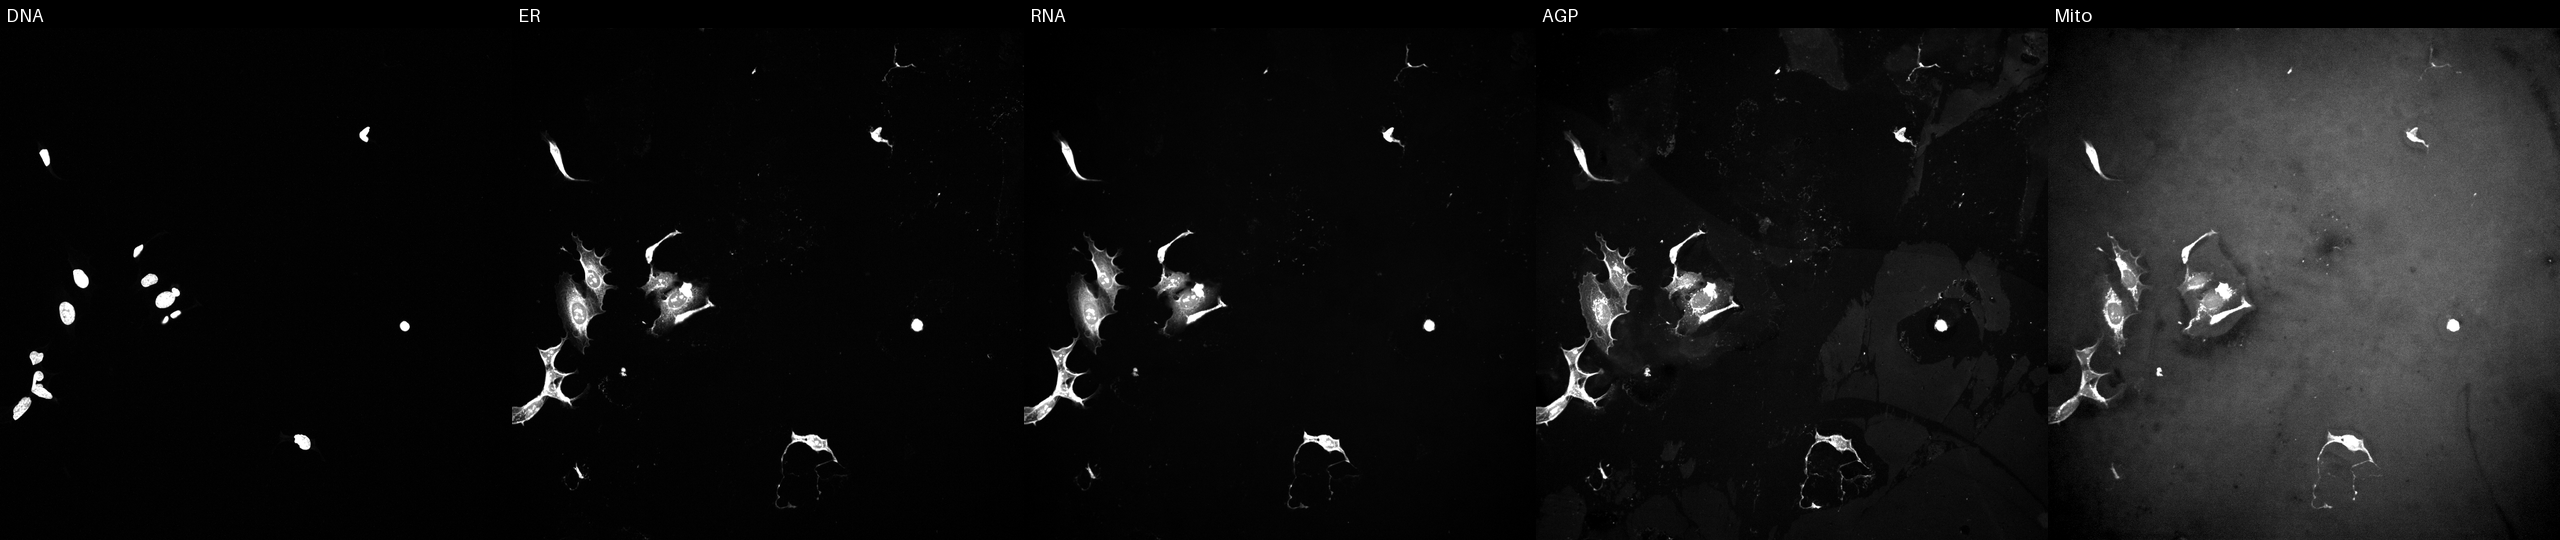
U2OS cells, Cell Painting assay, perturbed with a small-molecule compound. The five panels, left to right, show DNA (nuclei); ER (endoplasmic reticulum); RNA (nucleoli and cytoplasmic RNA); AGP (actin cytoskeleton, Golgi, and plasma membrane); Mito (mitochondria). Each panel is percentile-stretched 16-bit fluorescence.